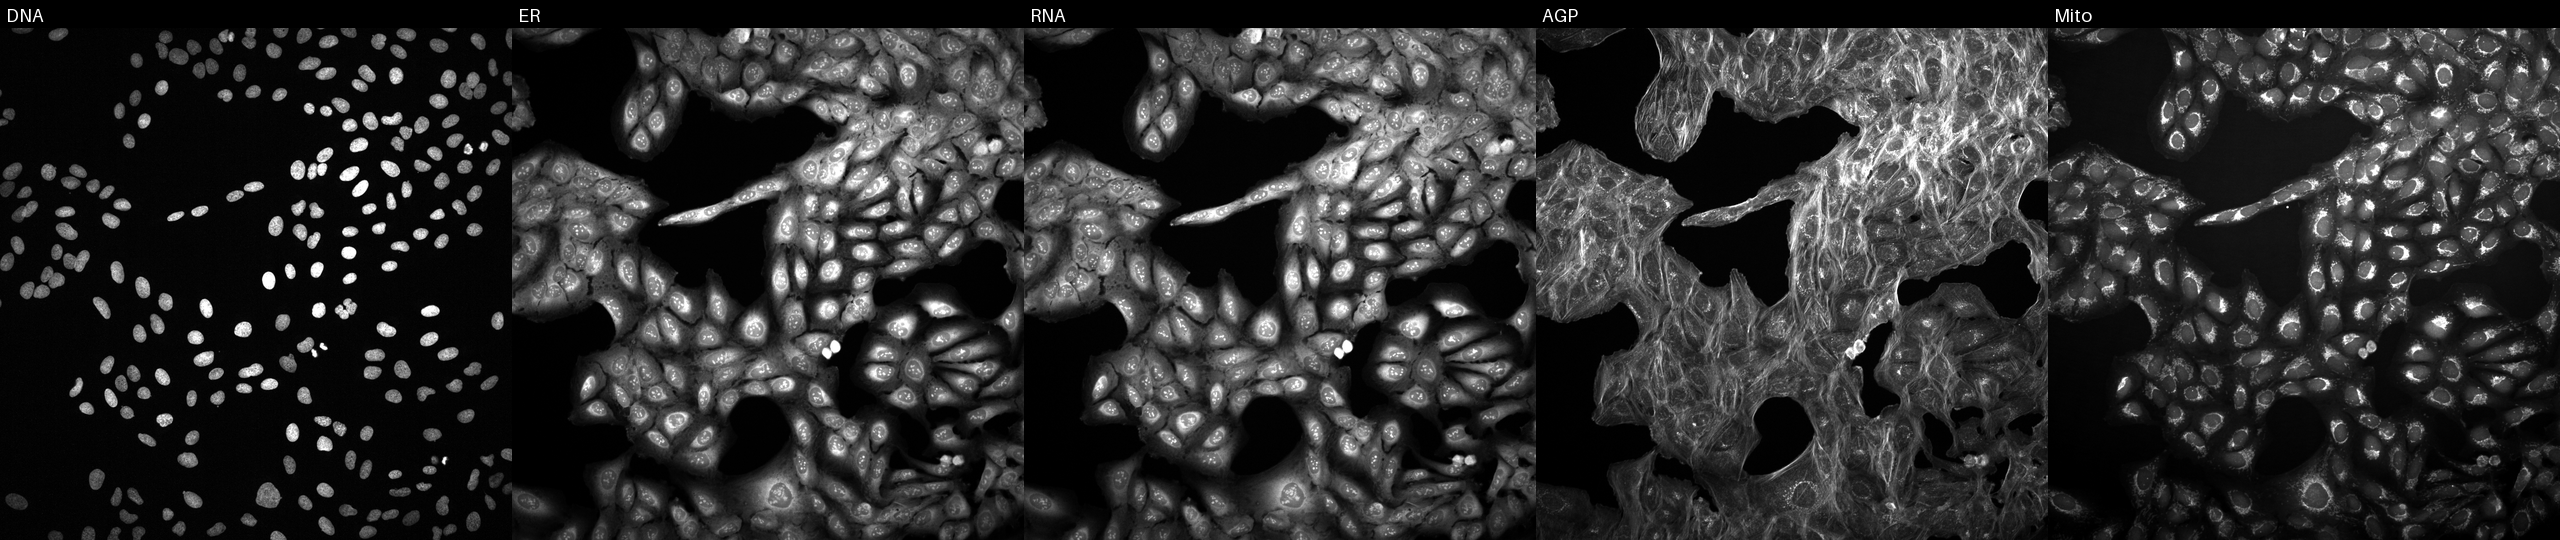
This image strip shows the five Cell Painting channels for a single field of U2OS cells perturbed with a small-molecule compound (InChIKey HSUGRBWQSSZJOP-UHFFFAOYSA-N) (JUMP id JCP2022_032357). Panels show, left to right, DNA, ER, RNA, AGP, and Mito.